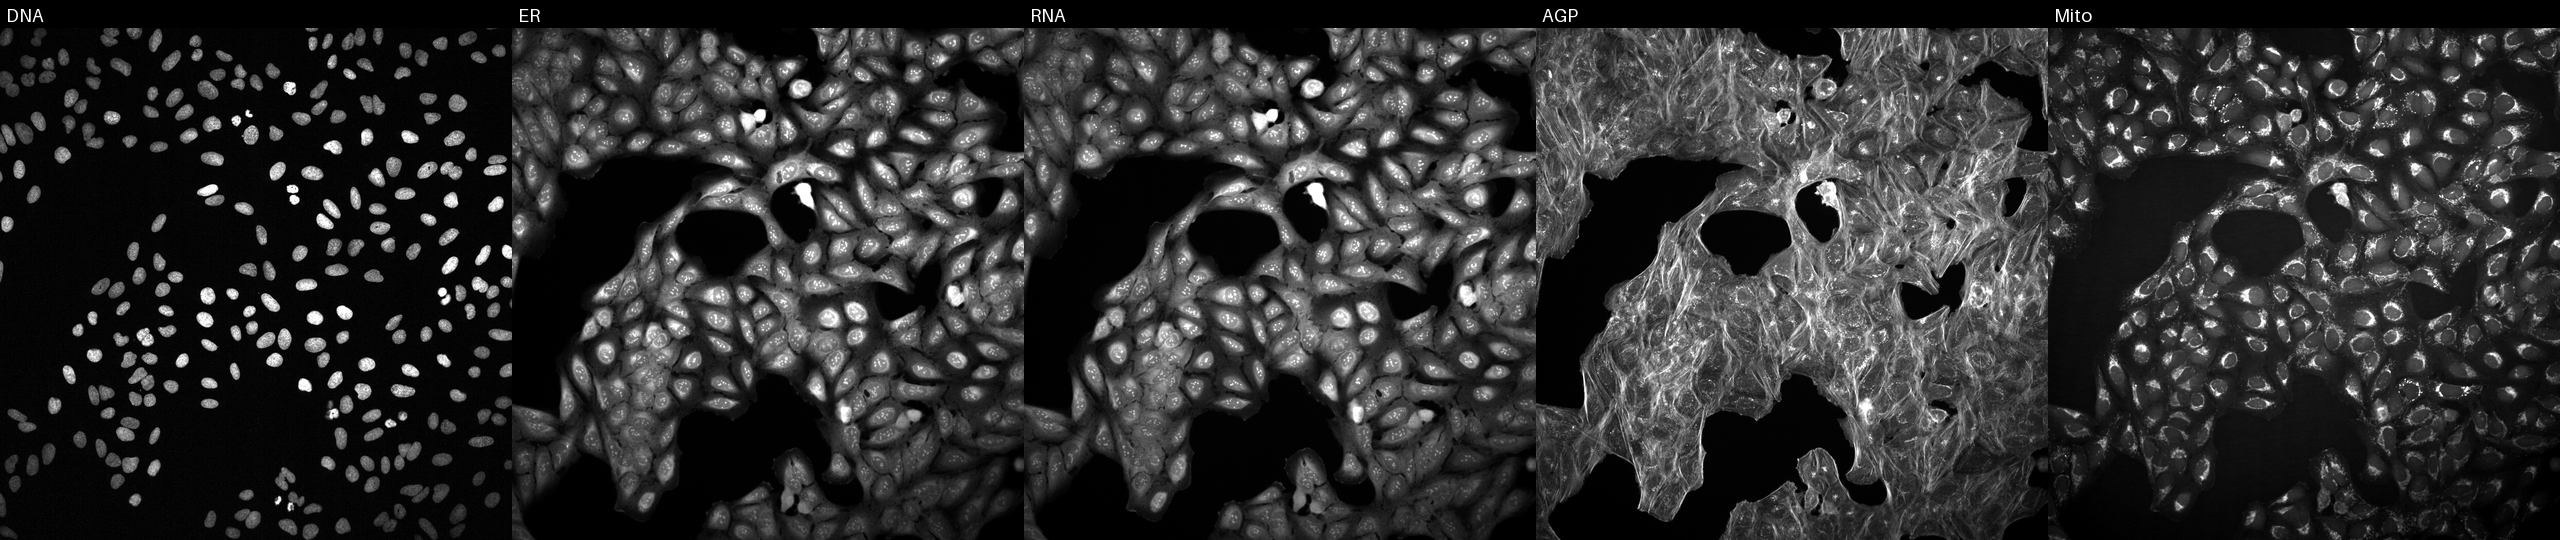
This image strip shows the five Cell Painting channels for a single field of U2OS cells perturbed with a small-molecule compound (InChIKey BNZBUEHOLFZECA-UHFFFAOYSA-N) [SMILES: CCC(=O)c1ccccc1OCCN1CCc2ccccc2C1] (JUMP id JCP2022_007564). Channels (left→right): DNA (nuclei); ER (endoplasmic reticulum); RNA (nucleoli and cytoplasmic RNA); AGP (actin cytoskeleton, Golgi, and plasma membrane); Mito (mitochondria). Source 2, plate 1053601756, well A13.